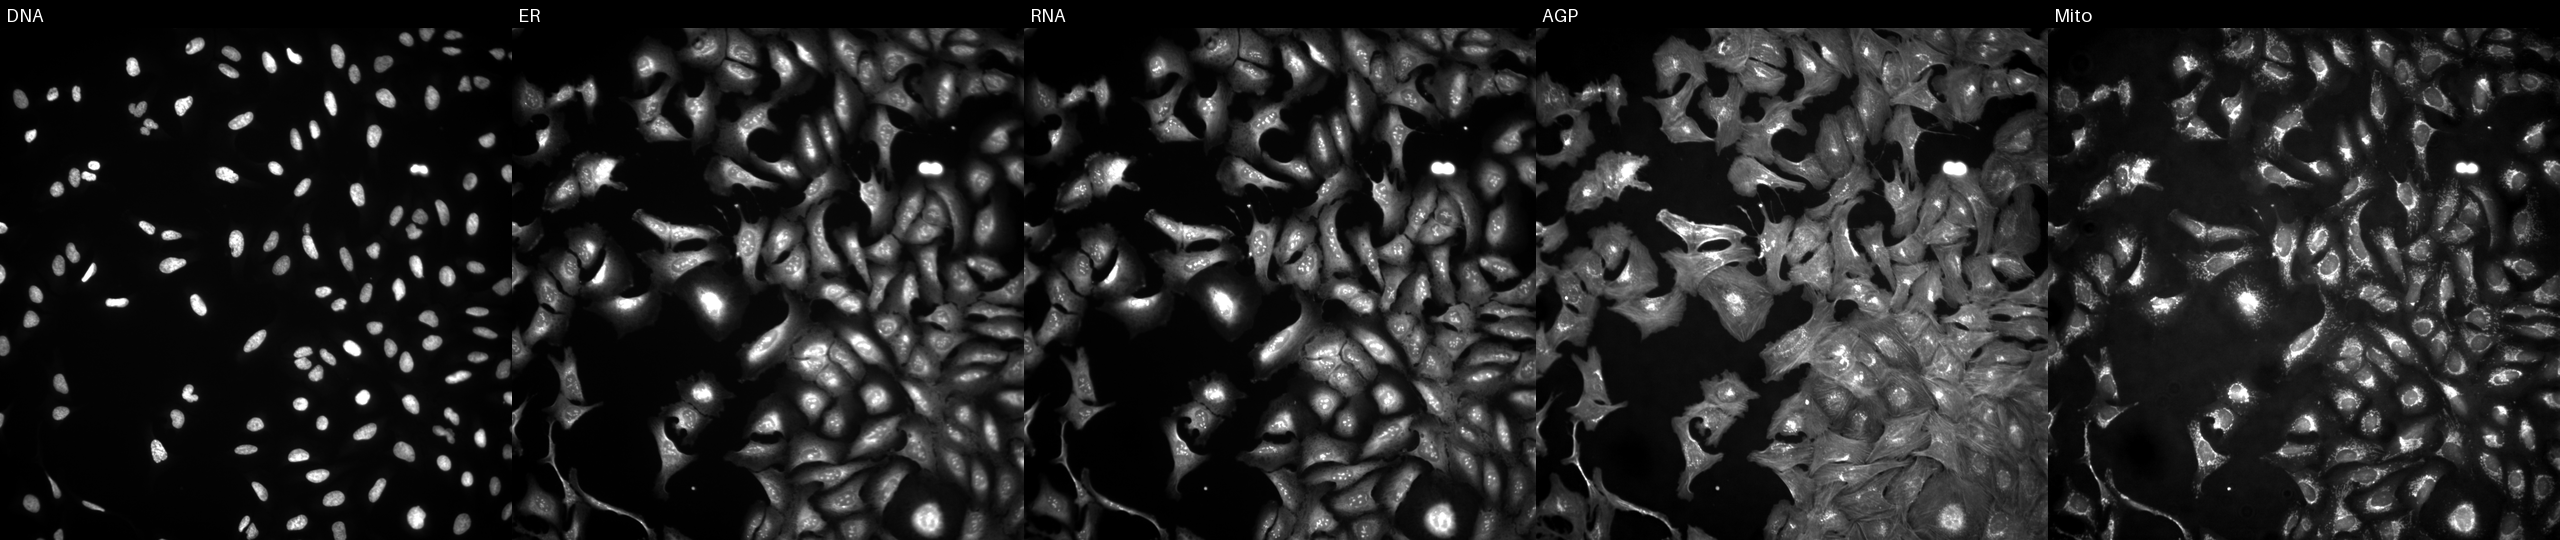
The five panels, left to right, show DNA, ER, RNA, AGP, and Mito. U2OS osteosarcoma cells transduced with an ORF construct for MS4A6A (JUMP id JCP2022_908264). Cell Painting assay, JUMP-CP dataset.